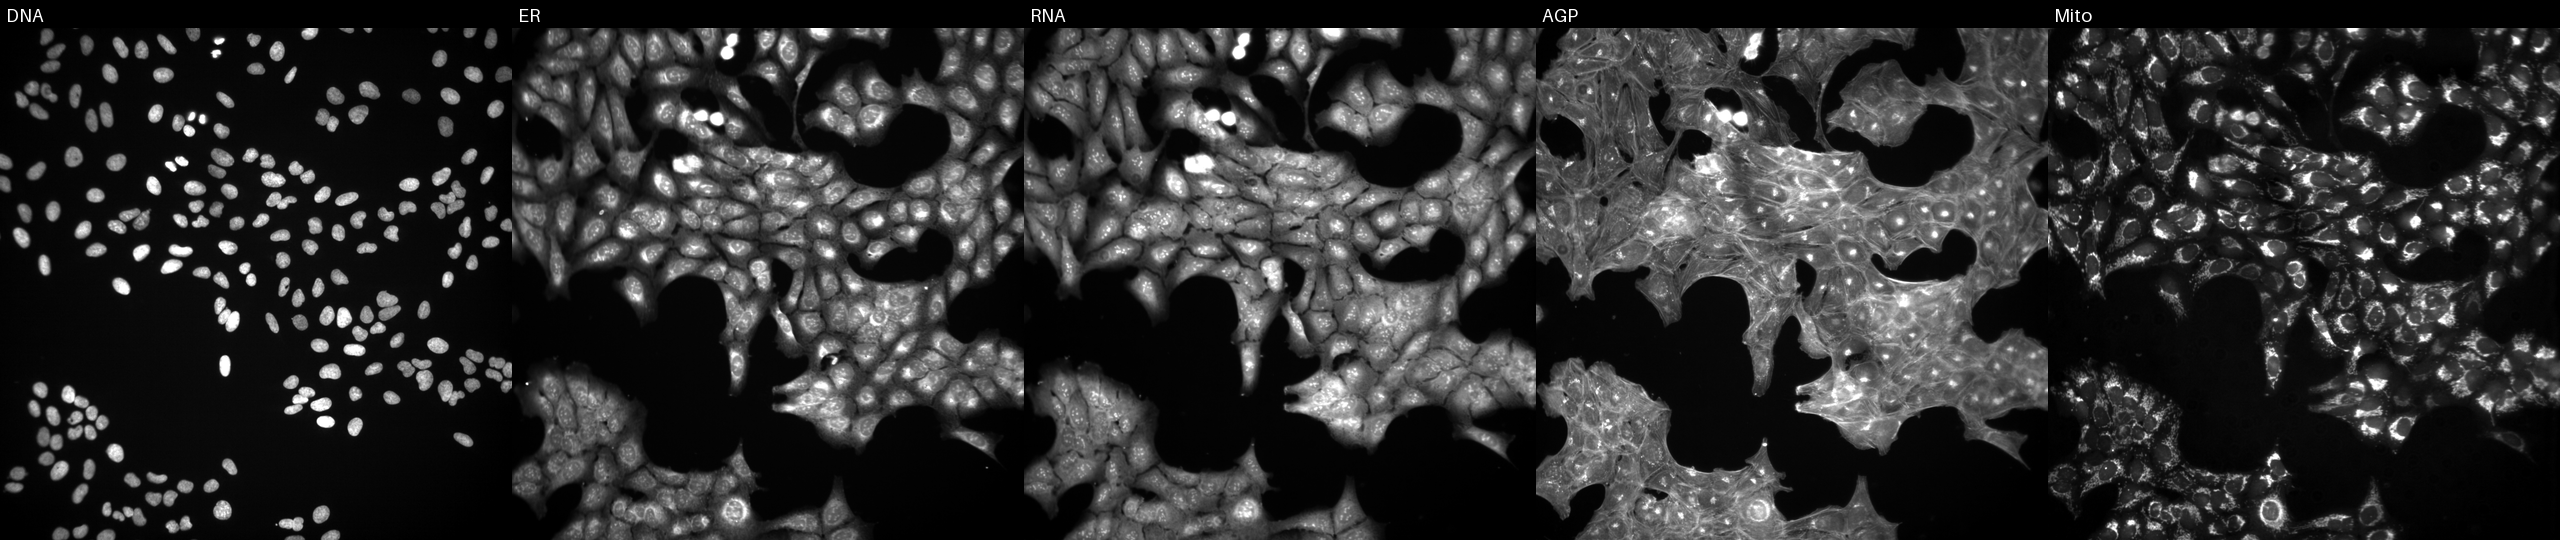
This image strip shows the five Cell Painting channels for a single field of U2OS cells treated with a small-molecule compound (JUMP id JCP2022_021857). Panels show, left to right, DNA, ER, RNA, AGP, and Mito. Source 3, plate JCPQC053, well F01.